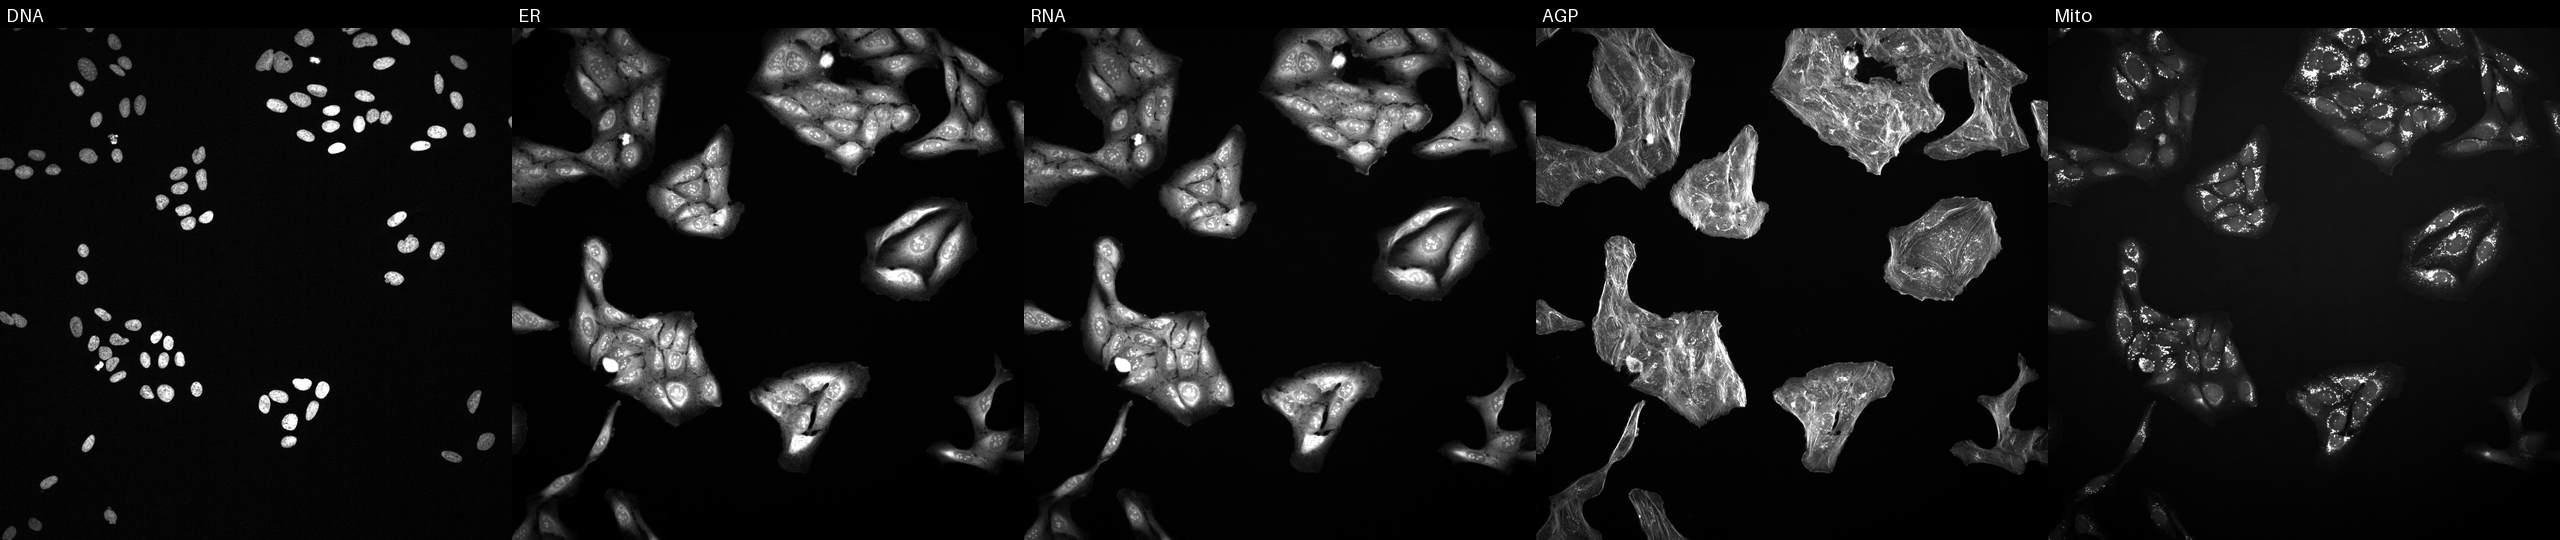
Five-channel Cell Painting image of U2OS cells perturbed with a small-molecule compound (InChIKey WGZOTBUYUFBEPZ-UHFFFAOYSA-N). From left to right: DNA (nuclei); ER (endoplasmic reticulum); RNA (nucleoli and cytoplasmic RNA); AGP (actin cytoskeleton, Golgi, and plasma membrane); Mito (mitochondria). Source 2, plate 1053597936, well B09.